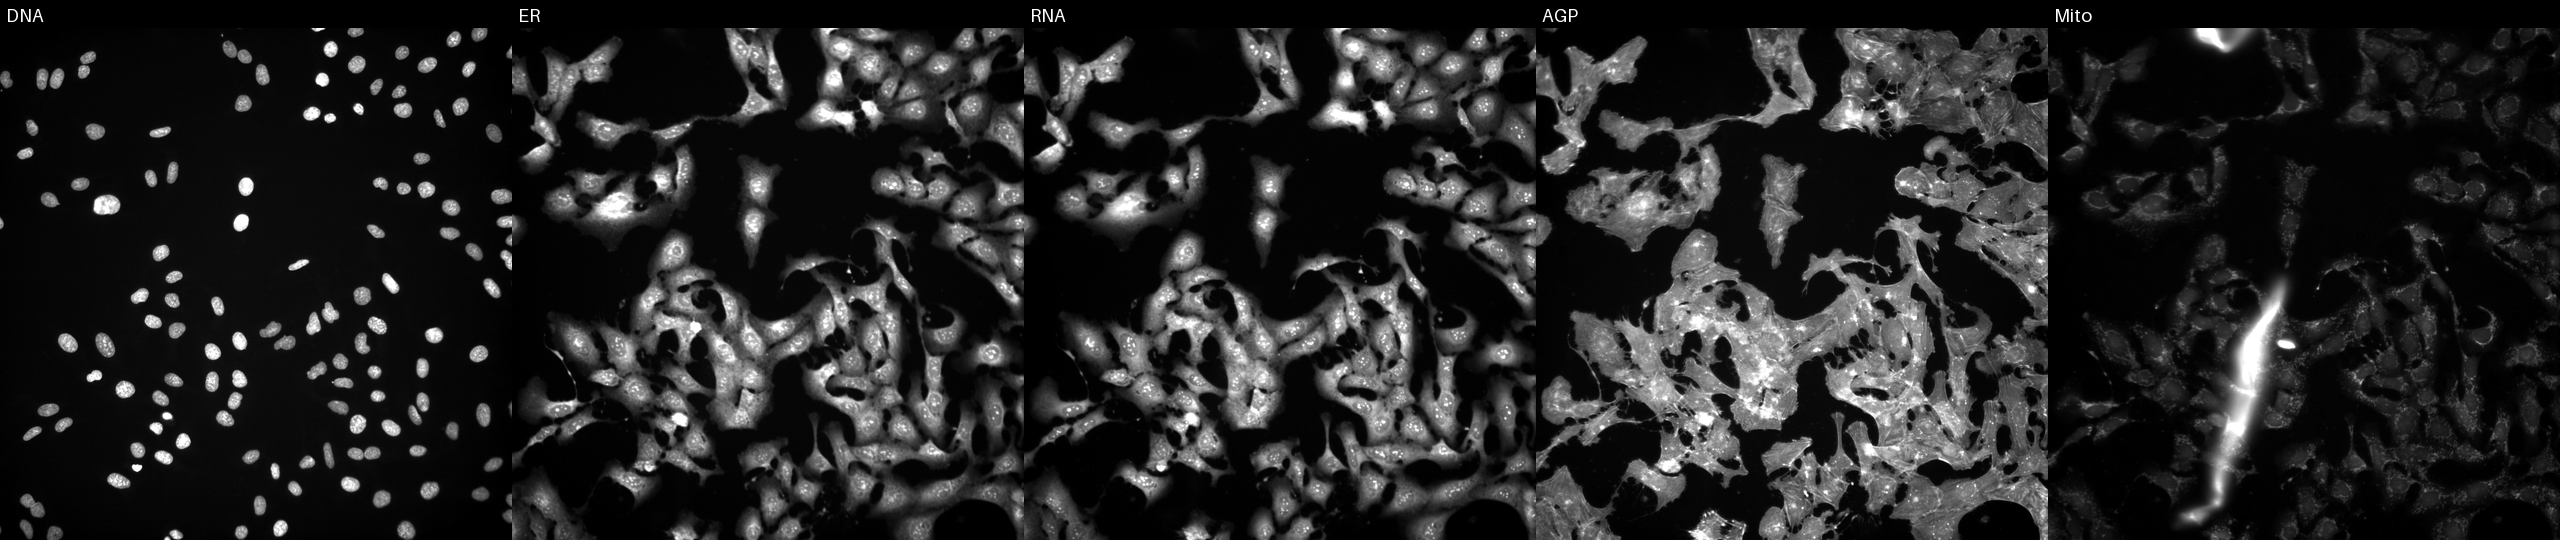
JUMP Cell Painting — TARGET2 plate. U2OS cells exposed to the positive-control compound FK-866 (JUMP id JCP2022_046054). The five panels, left to right, show DNA, ER, RNA, AGP, and Mito.